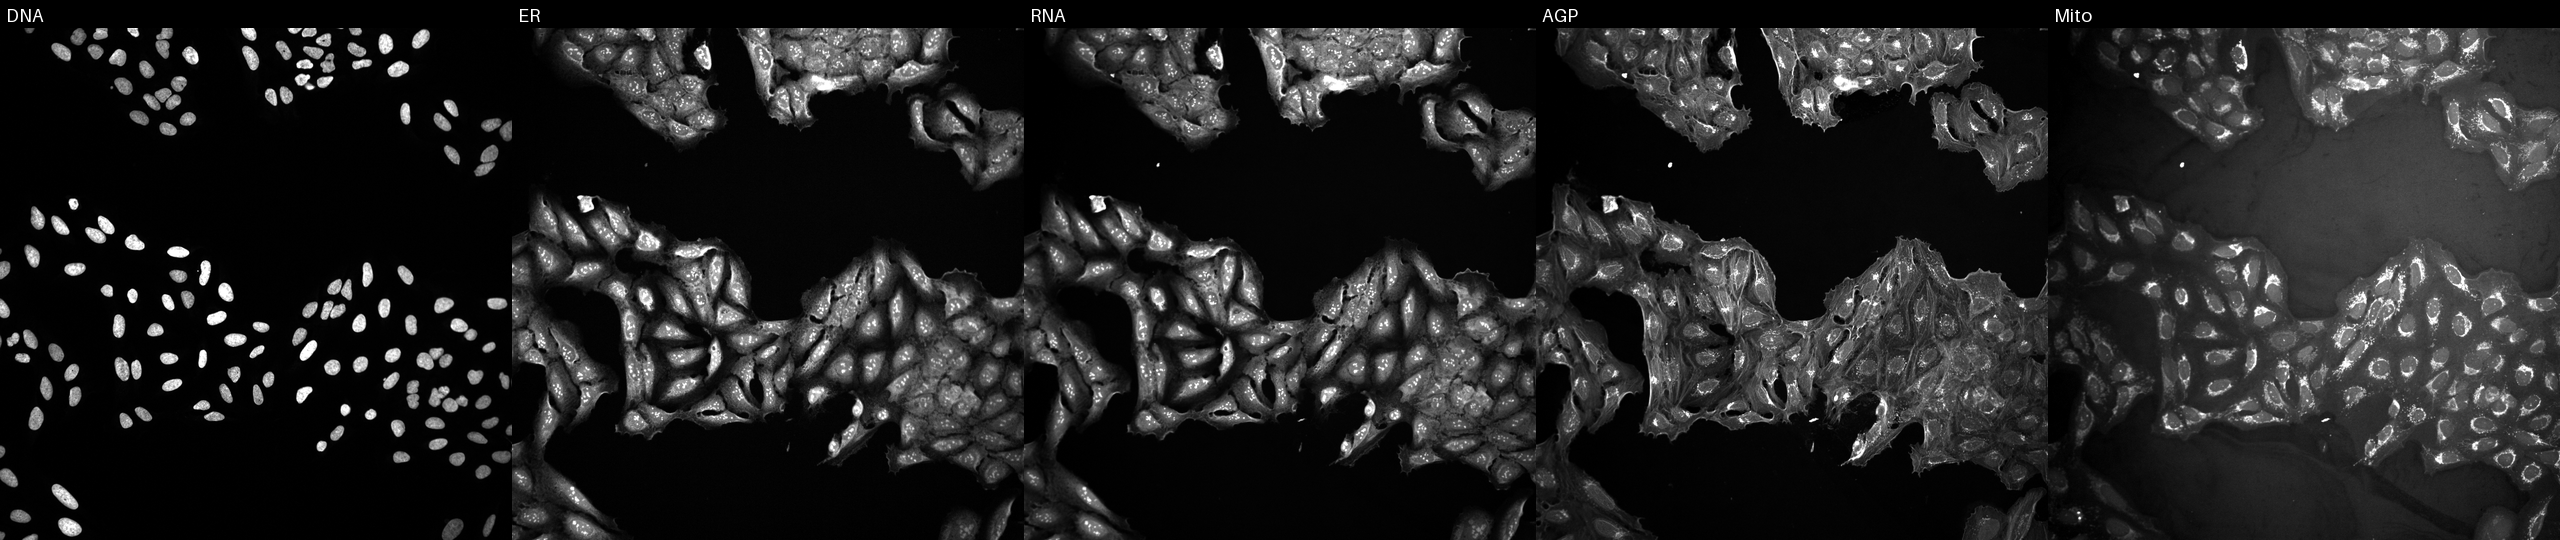
High-content fluorescence microscopy (Cell Painting). Cell line: U2OS. Perturbation: exposed to a small-molecule compound (InChIKey BTQYXSWQNZAZDD-UHFFFAOYSA-N). From left to right: Hoechst 33342, concanavalin A, SYTO 14, phalloidin and WGA, MitoTracker. Source 10, plate Dest210531-152149, well M22.